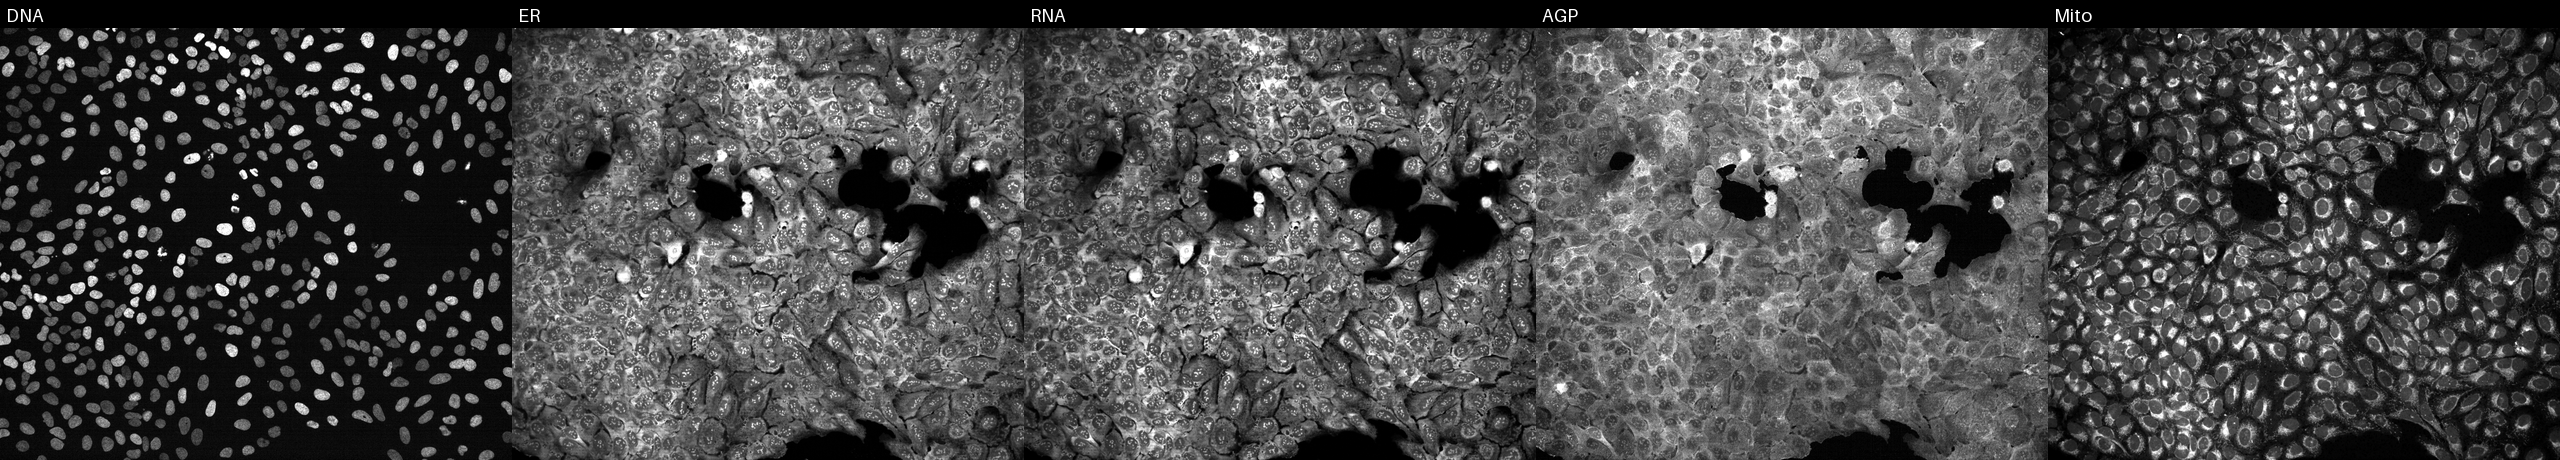
The five panels, left to right, show DNA, ER, RNA, AGP, and Mito. U2OS osteosarcoma cells treated with quinidine (positive-control compound). Cell Painting assay, JUMP-CP dataset.